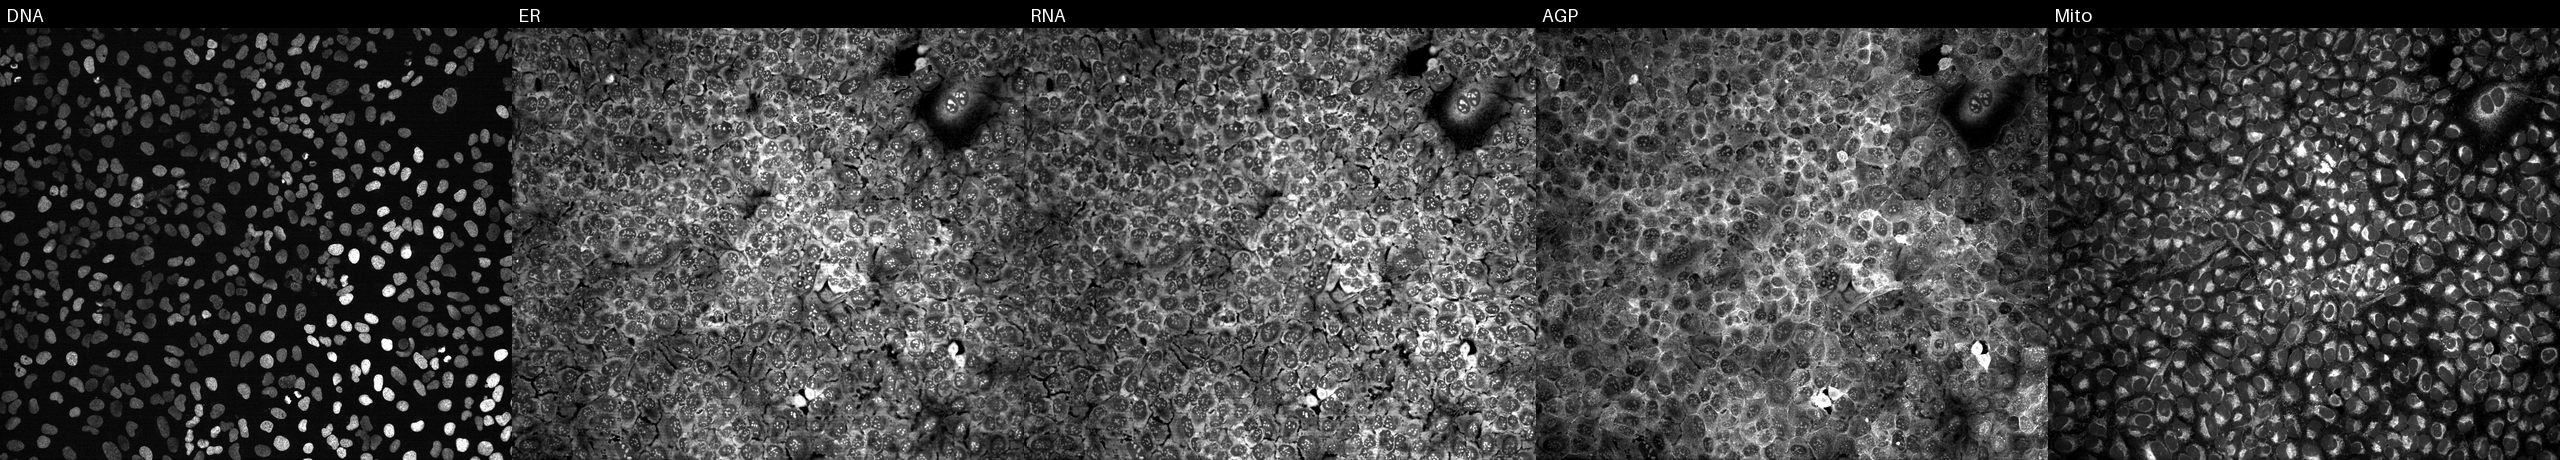
High-content fluorescence microscopy (Cell Painting). Cell line: U2OS. Perturbation: following CRISPR knockout of APLP2 (JUMP id JCP2022_800510). From left to right: DNA (nuclei); ER (endoplasmic reticulum); RNA (nucleoli and cytoplasmic RNA); AGP (actin cytoskeleton, Golgi, and plasma membrane); Mito (mitochondria).